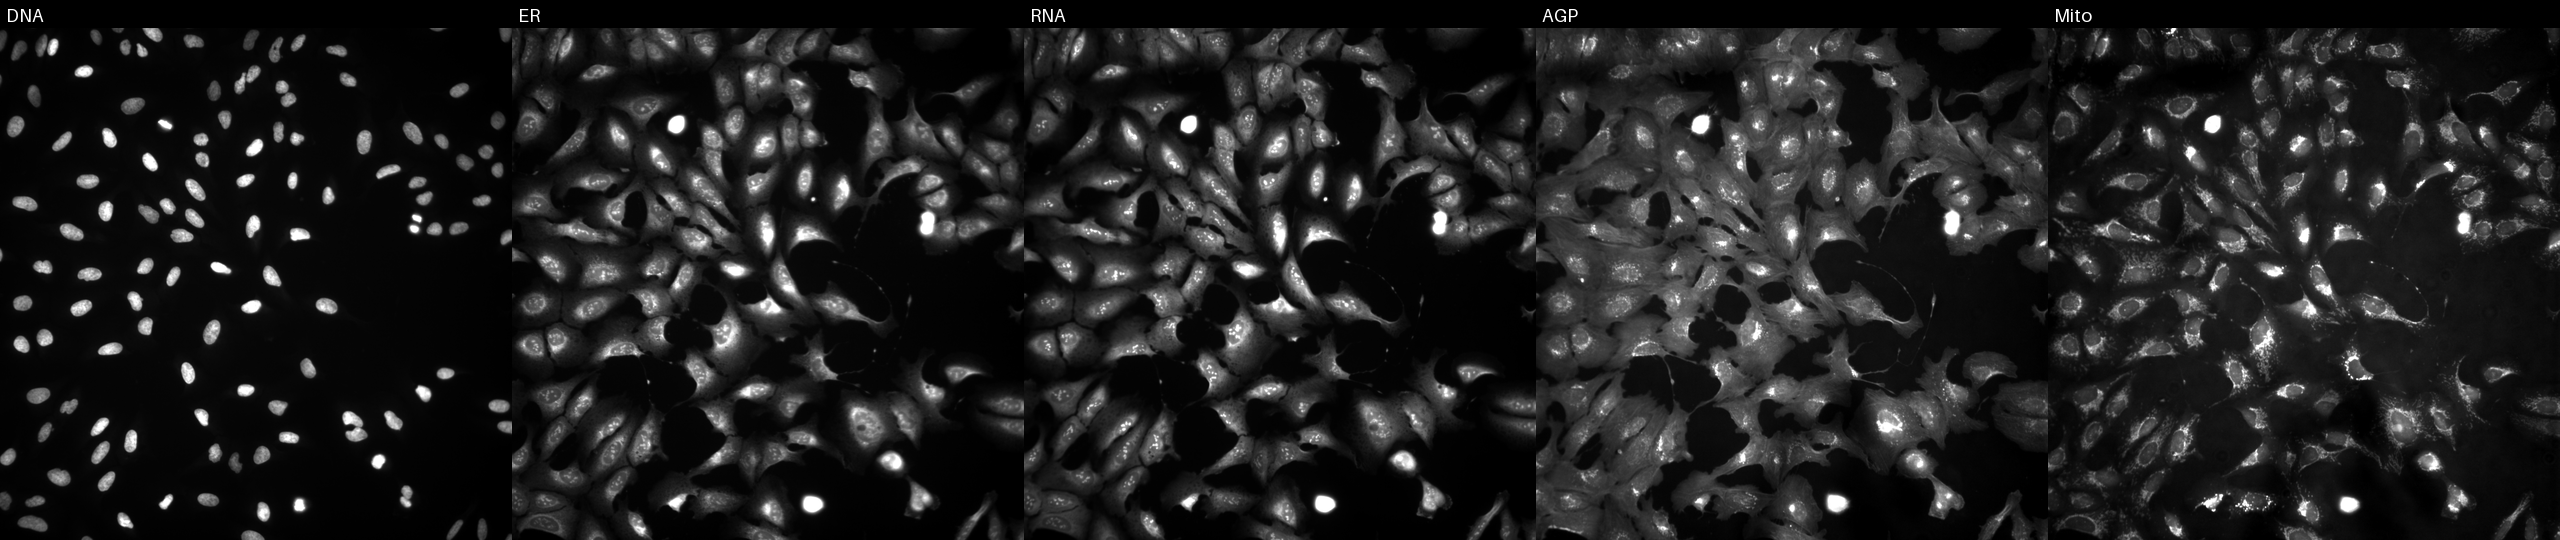
This image strip shows the five Cell Painting channels for a single field of U2OS cells with PIWIL4 overexpressed (ORF). The five panels, left to right, show DNA, ER, RNA, AGP, and Mito.